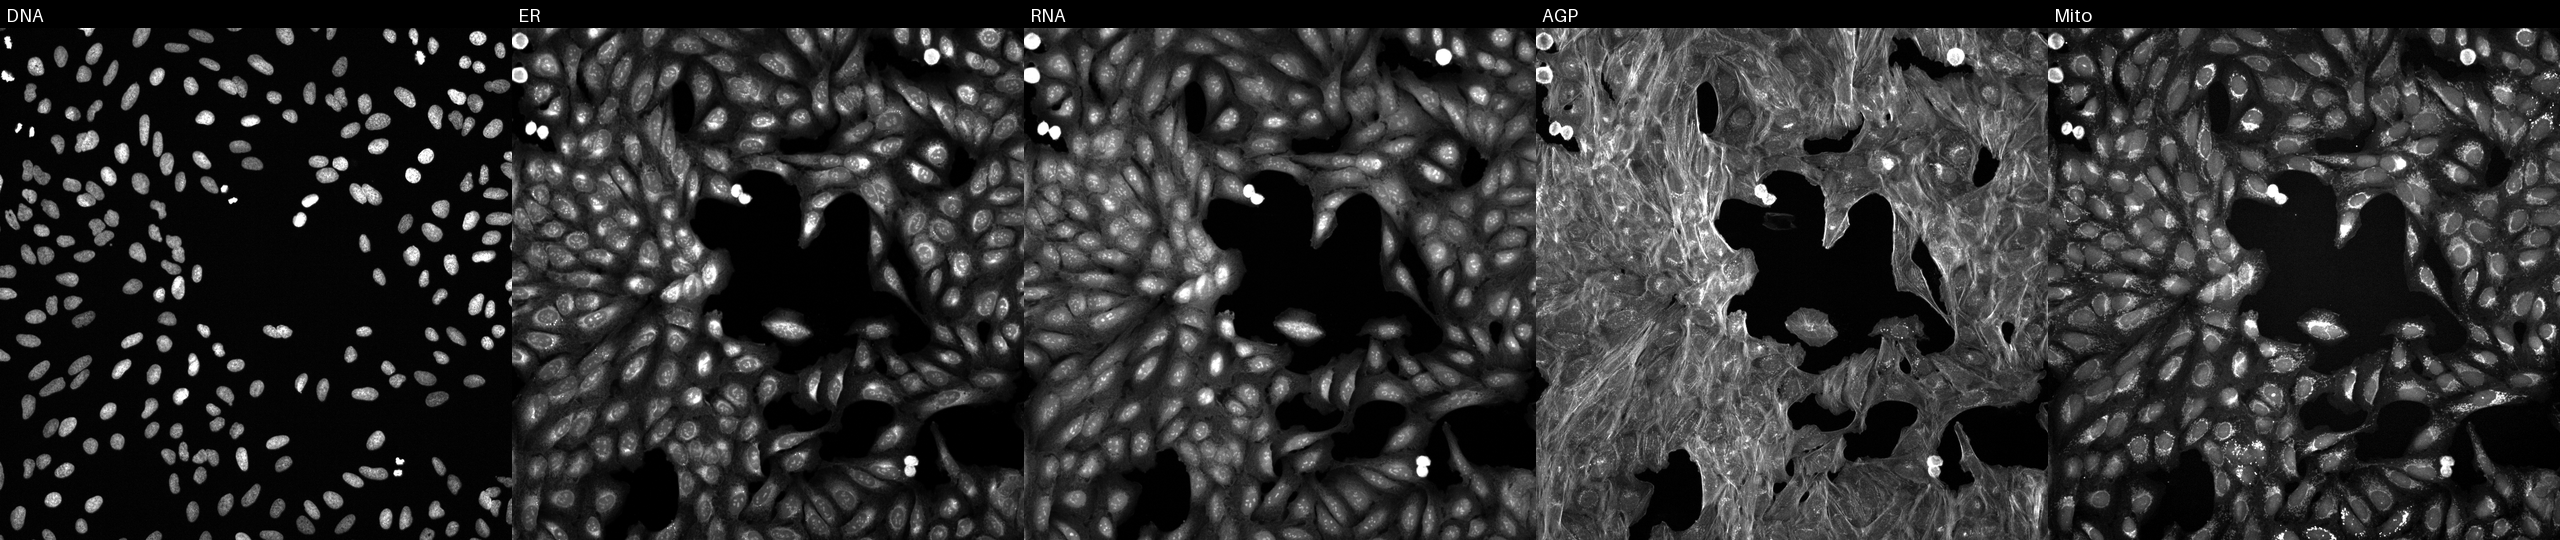
The five panels, left to right, show DNA, ER, RNA, AGP, and Mito. U2OS osteosarcoma cells treated with a small-molecule compound (InChIKey GYYRMJMXXLJZAB-UHFFFAOYSA-N) (JUMP id JCP2022_028645). Cell Painting assay, JUMP-CP dataset.